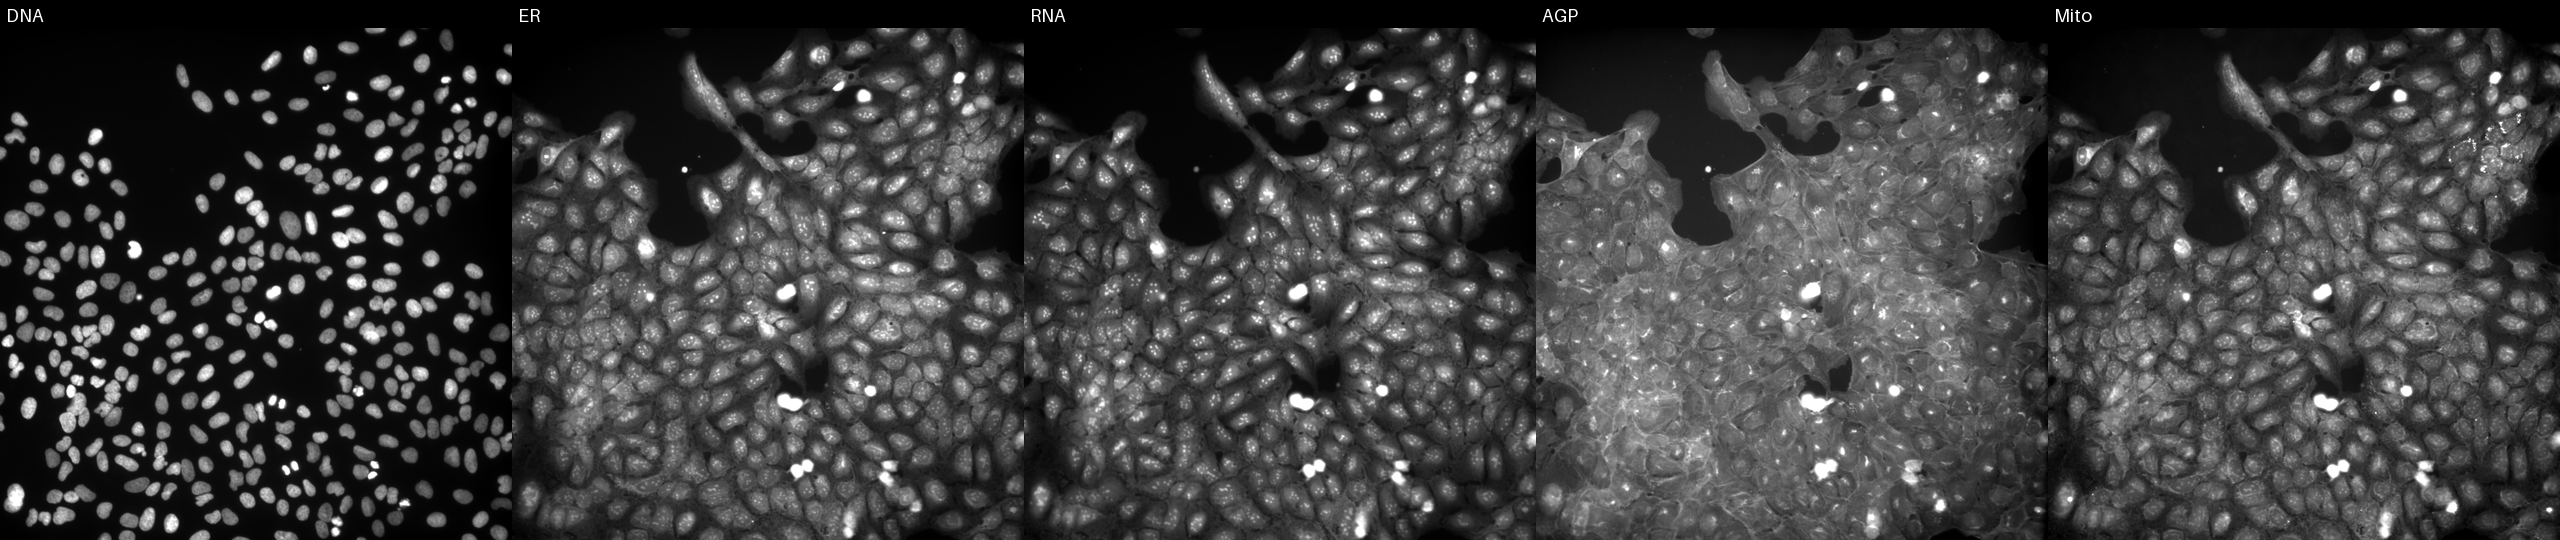
U2OS cells, Cell Painting assay, exposed to the positive-control compound TC-S-7004. Panels show, left to right, DNA (nuclei); ER (endoplasmic reticulum); RNA (nucleoli and cytoplasmic RNA); AGP (actin cytoskeleton, Golgi, and plasma membrane); Mito (mitochondria). Each panel is percentile-stretched 16-bit fluorescence.